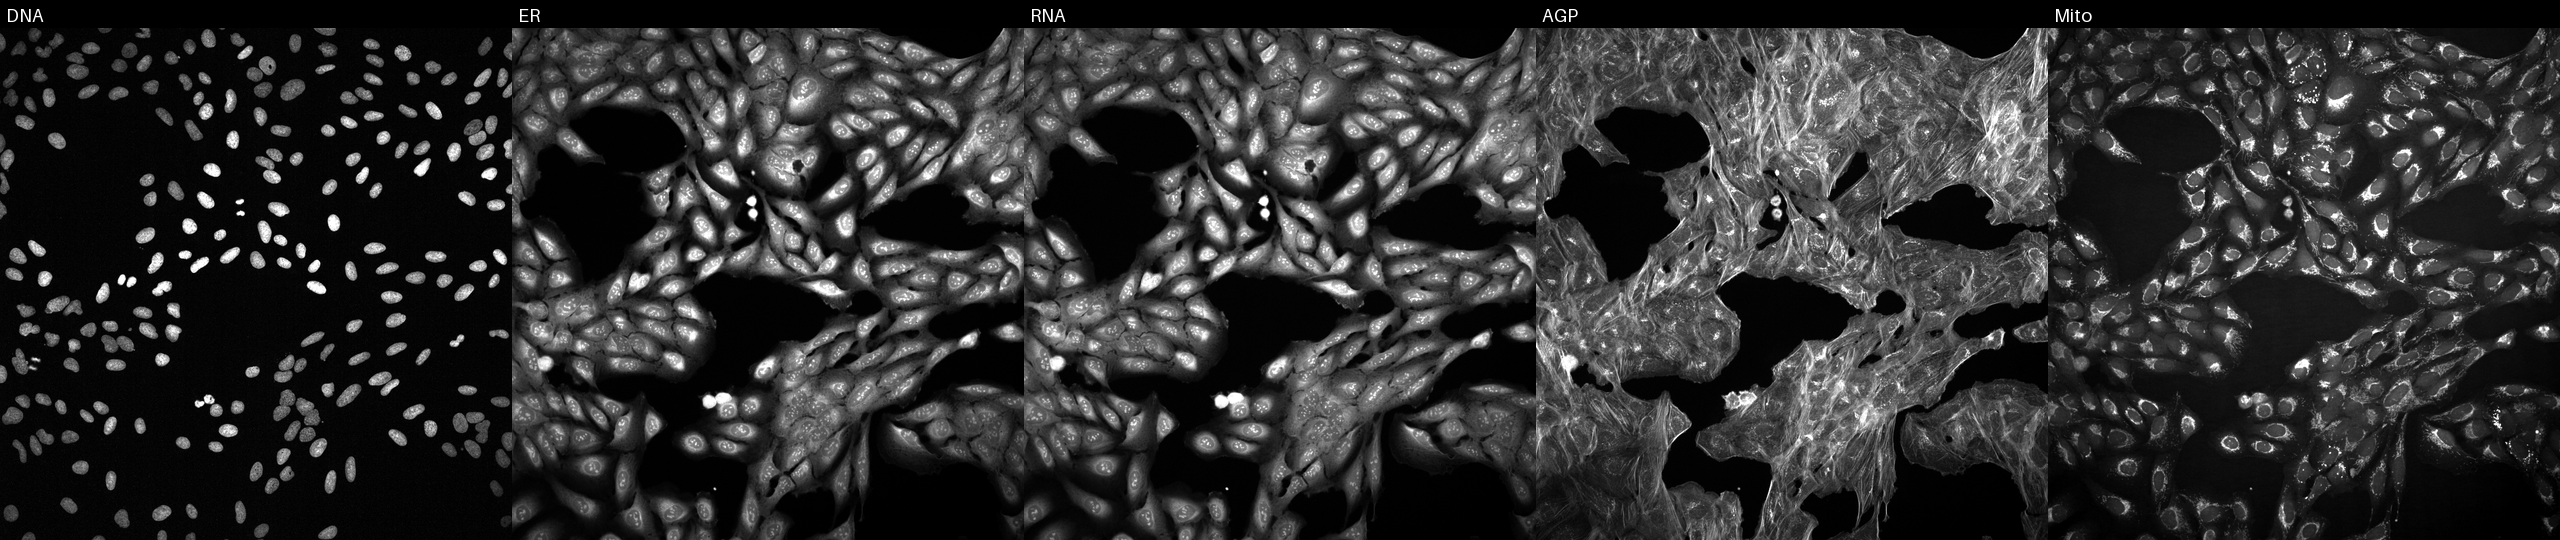
The five panels, left to right, show DNA (nuclei); ER (endoplasmic reticulum); RNA (nucleoli and cytoplasmic RNA); AGP (actin cytoskeleton, Golgi, and plasma membrane); Mito (mitochondria). U2OS osteosarcoma cells perturbed with a small-molecule compound (InChIKey YEUOJWJFVFZNSE-UHFFFAOYSA-N) (JUMP id JCP2022_108001). Cell Painting assay, JUMP-CP dataset.